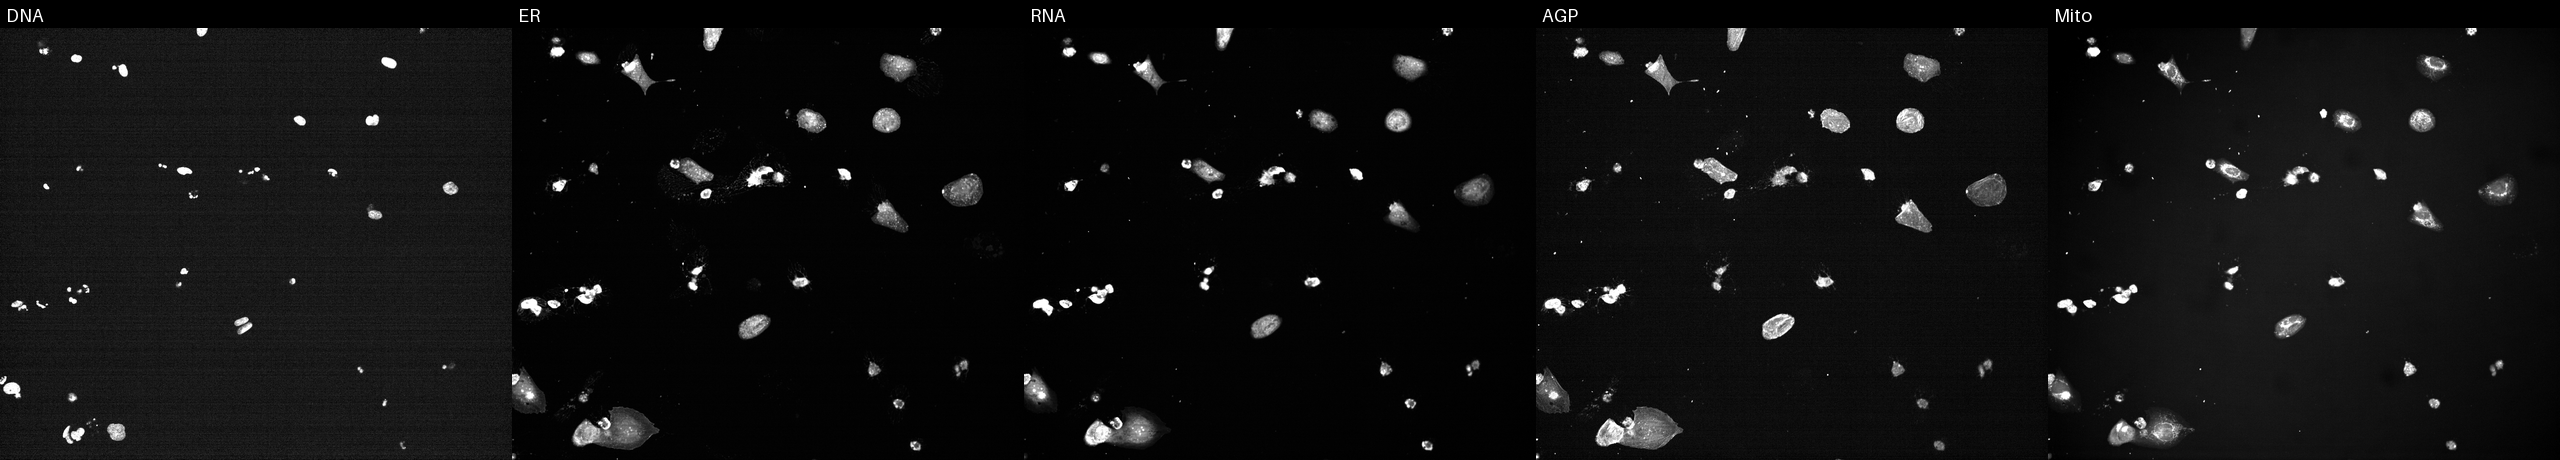
U2OS cells, Cell Painting assay, exposed to a small-molecule compound (InChIKey RVAQIUULWULRNW-UHFFFAOYSA-N) (JUMP id JCP2022_080920). The five panels, left to right, show Hoechst 33342, concanavalin A, SYTO 14, phalloidin and WGA, MitoTracker. Each panel is percentile-stretched 16-bit fluorescence.